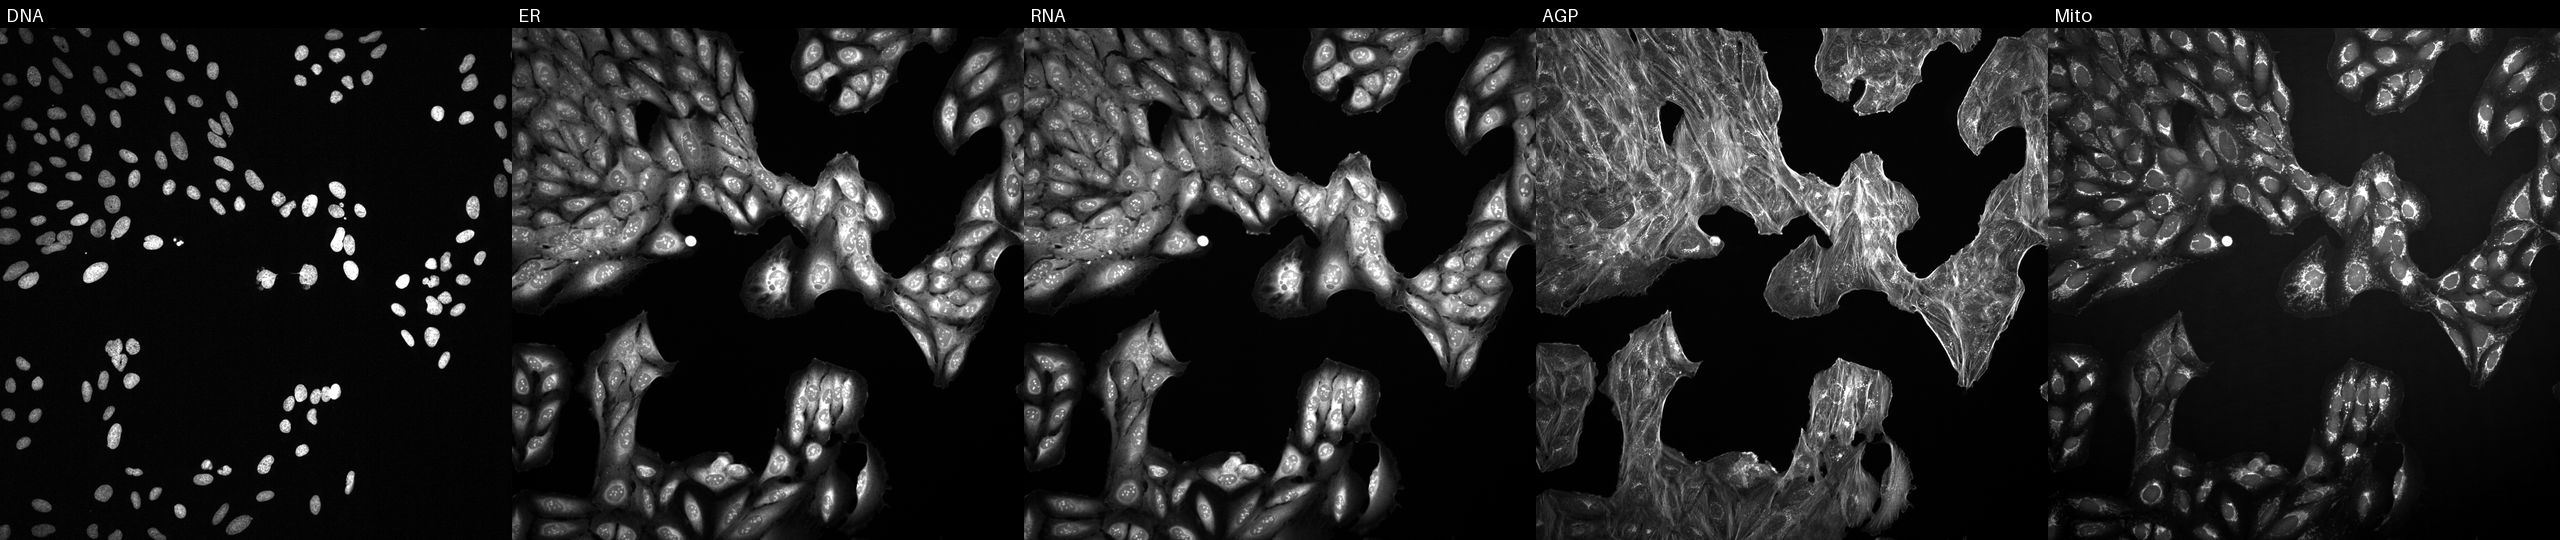
Panels show, left to right, Hoechst 33342, concanavalin A, SYTO 14, phalloidin and WGA, MitoTracker. U2OS osteosarcoma cells treated with DMSO vehicle only (negative control). Cell Painting assay, JUMP-CP dataset.